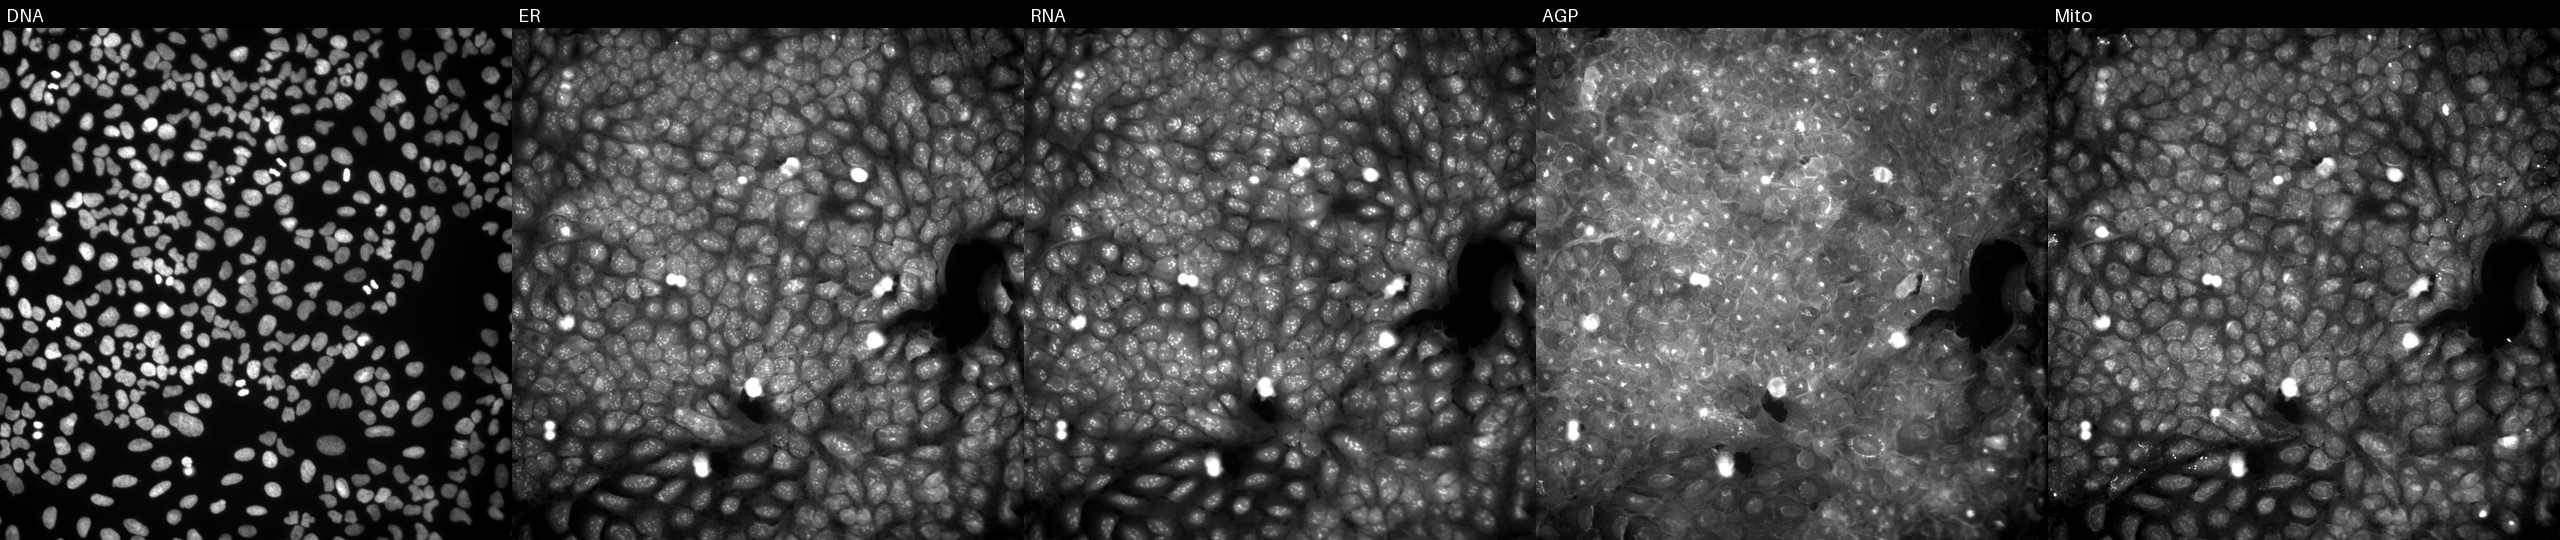
U2OS cells, Cell Painting assay, exposed to a small-molecule compound (InChIKey DXTXBZSXPGRDKJ-UHFFFAOYSA-N) [SMILES: CCC(=O)Nc1cccc(-c2nc3cc(C)ccc3o2)c1] (JUMP id JCP2022_018861). Channels (left→right): DNA, ER, RNA, AGP, and Mito. Each panel is percentile-stretched 16-bit fluorescence. Source 9, plate GR00003381, well U37.